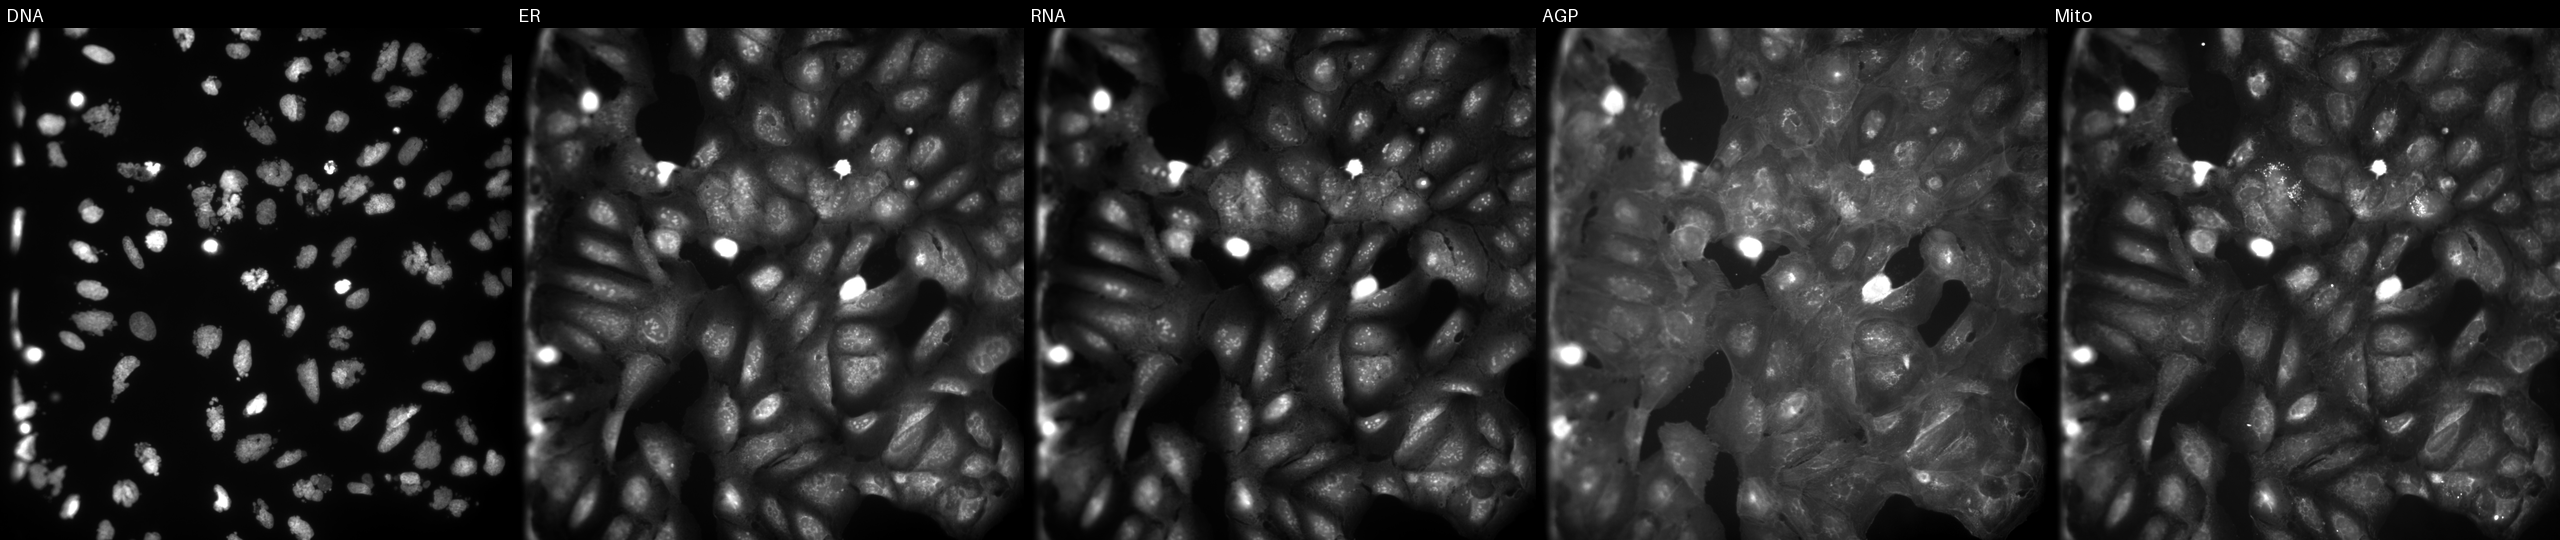
JUMP Cell Painting — COMPOUND plate. U2OS cells treated with AMG900 (positive-control compound) (JUMP id JCP2022_037716). Channels (left→right): DNA, ER, RNA, AGP, and Mito.